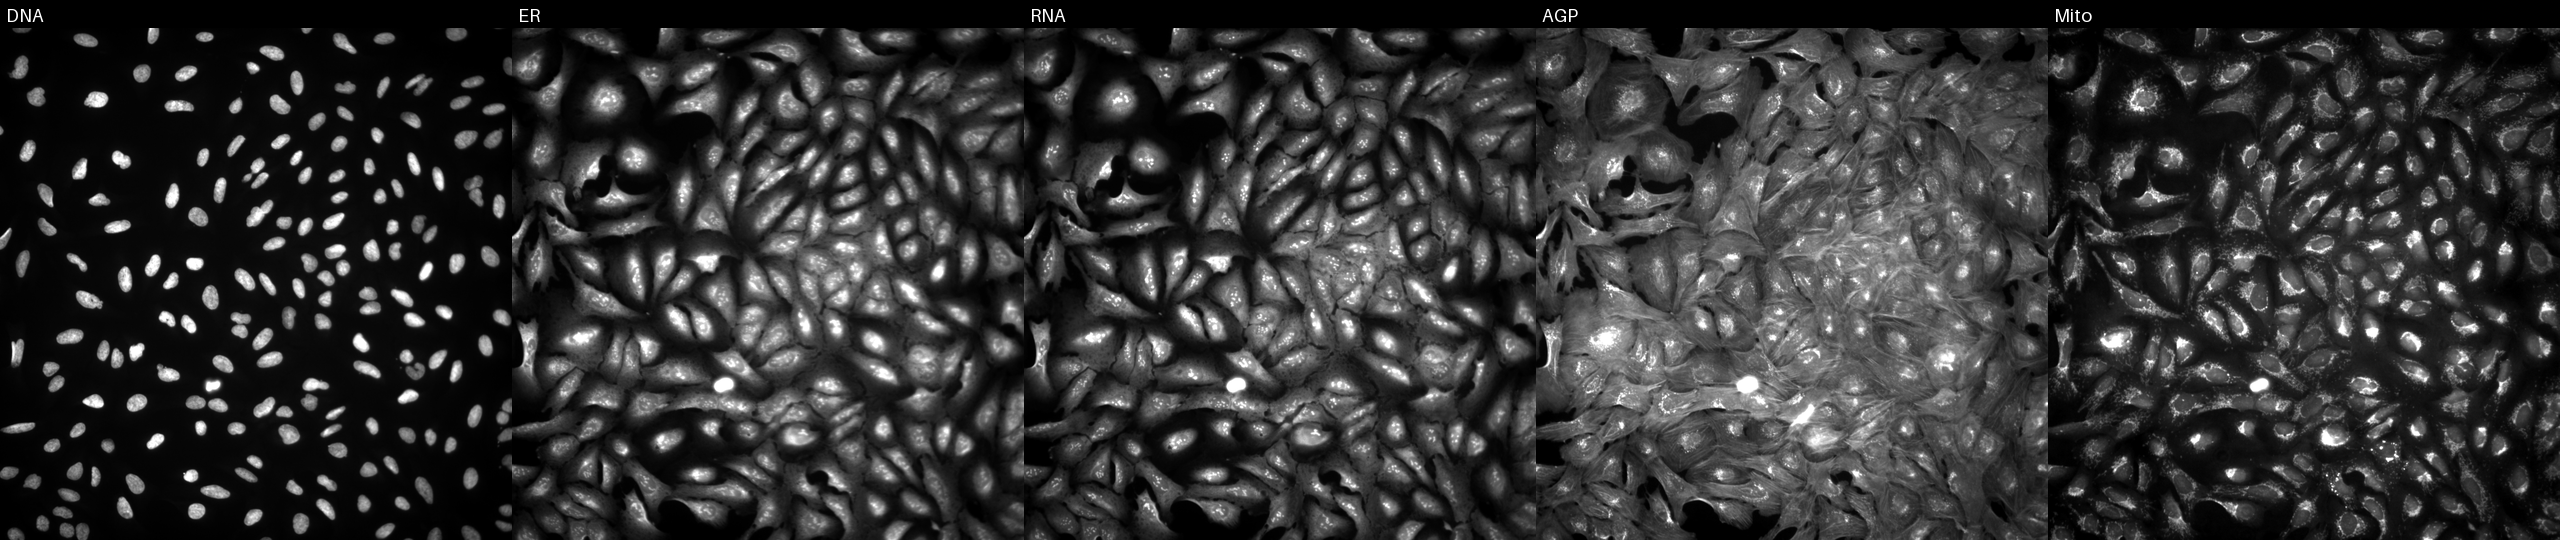
High-content fluorescence microscopy (Cell Painting). Cell line: U2OS. Perturbation: expressing eGFP (ORF positive control). Channels (left→right): DNA, ER, RNA, AGP, and Mito. Source 4, plate BR00124784, well P18.